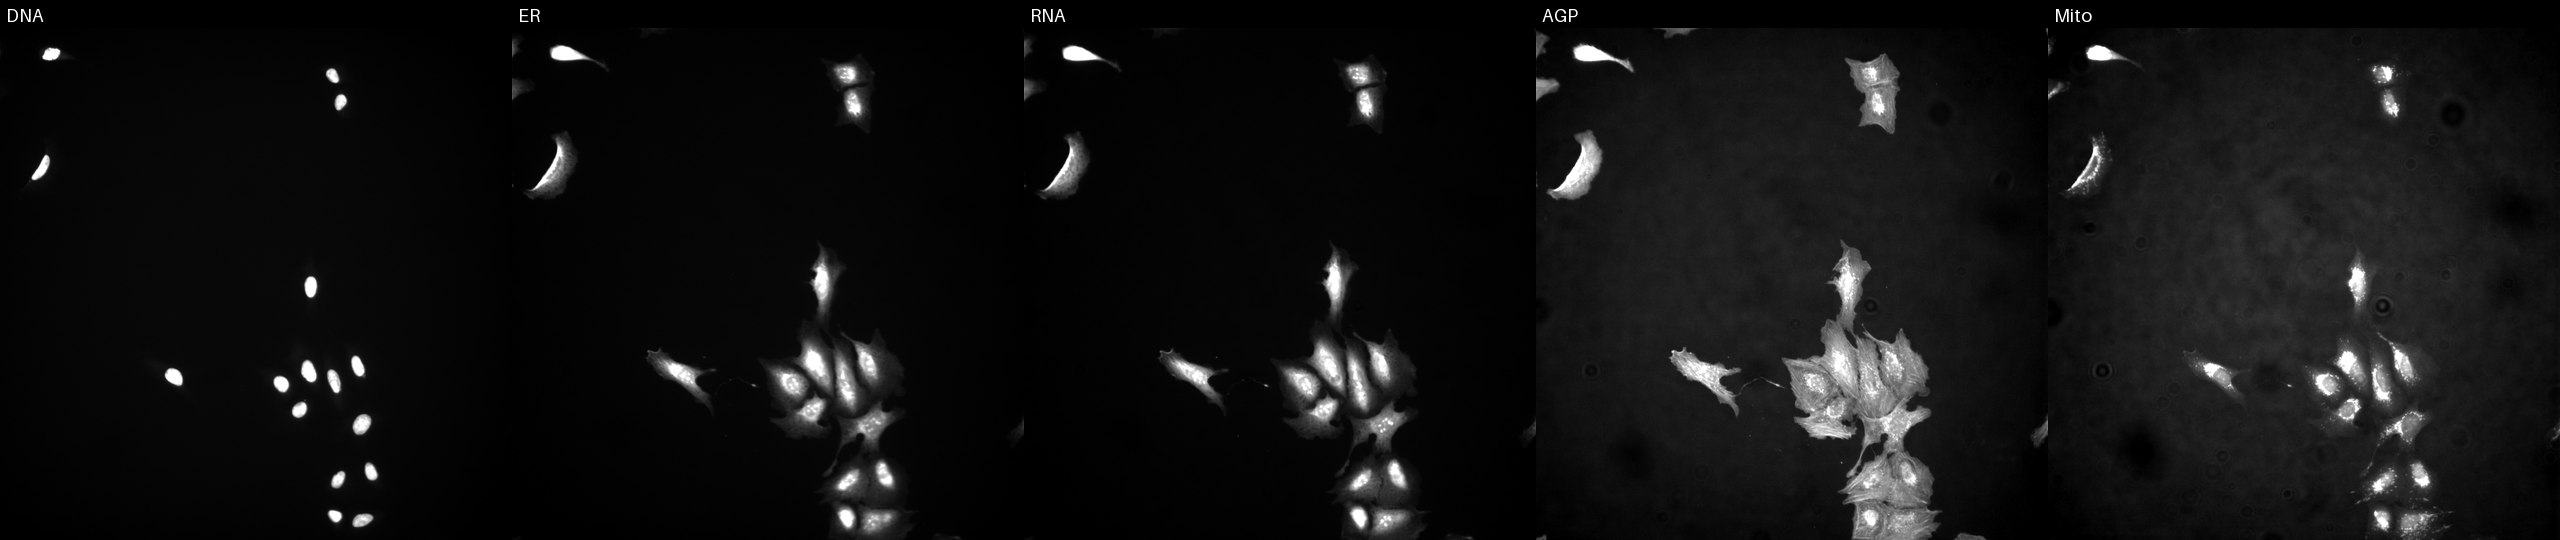
The five panels, left to right, show Hoechst 33342, concanavalin A, SYTO 14, phalloidin and WGA, MitoTracker. U2OS osteosarcoma cells with TUSC2 overexpressed (ORF) (JUMP id JCP2022_902510). Cell Painting assay, JUMP-CP dataset.